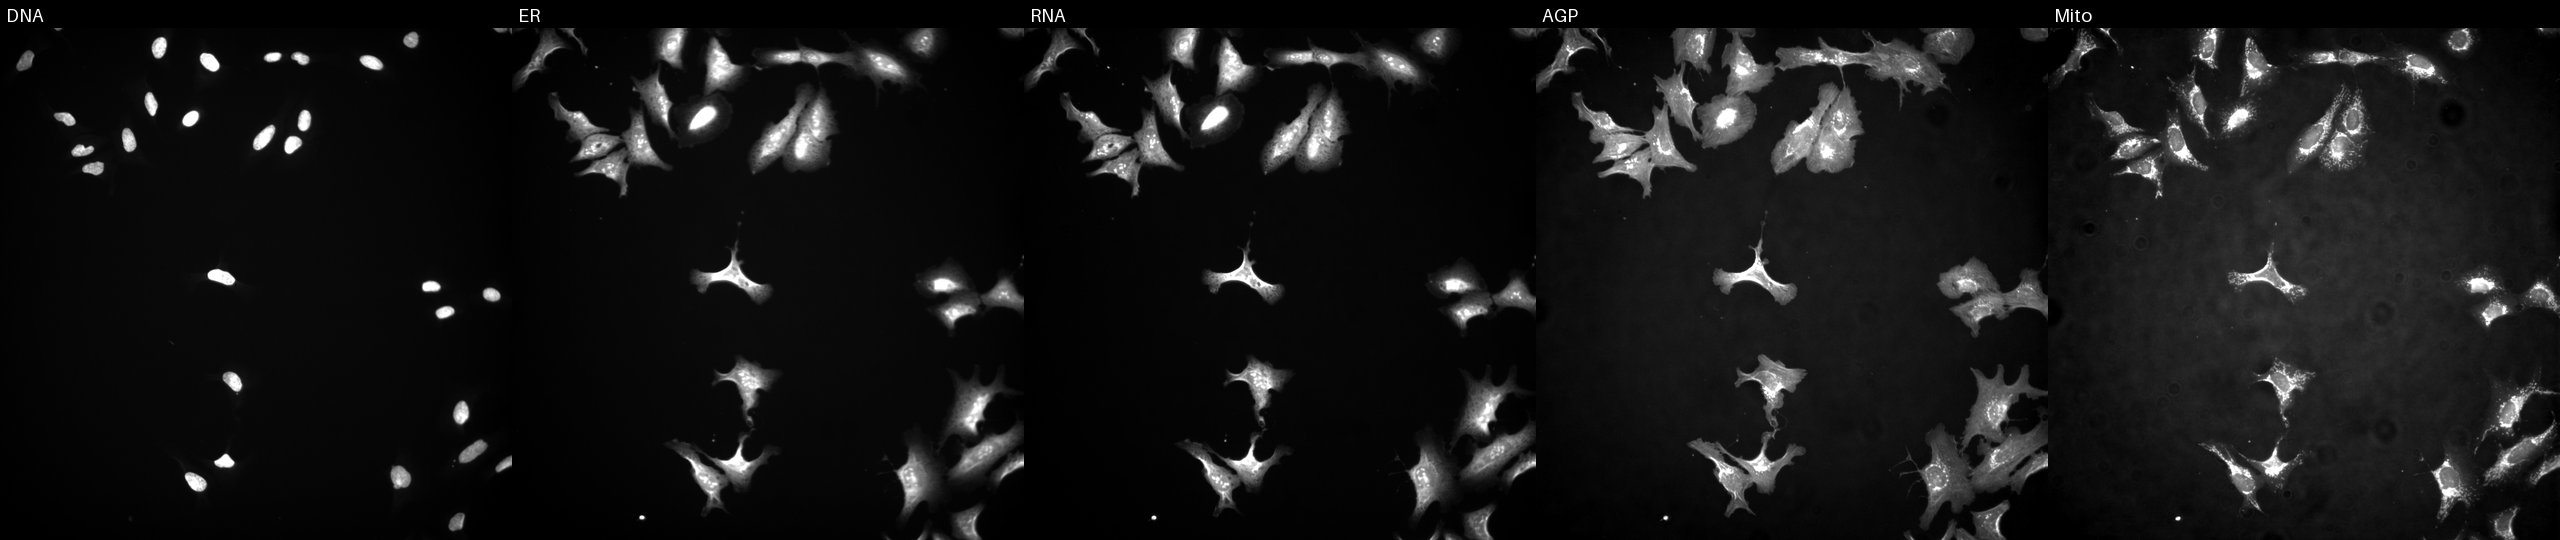
The five panels, left to right, show DNA (nuclei); ER (endoplasmic reticulum); RNA (nucleoli and cytoplasmic RNA); AGP (actin cytoskeleton, Golgi, and plasma membrane); Mito (mitochondria). U2OS osteosarcoma cells transduced with an ORF construct for SPRY2. Cell Painting assay, JUMP-CP dataset.